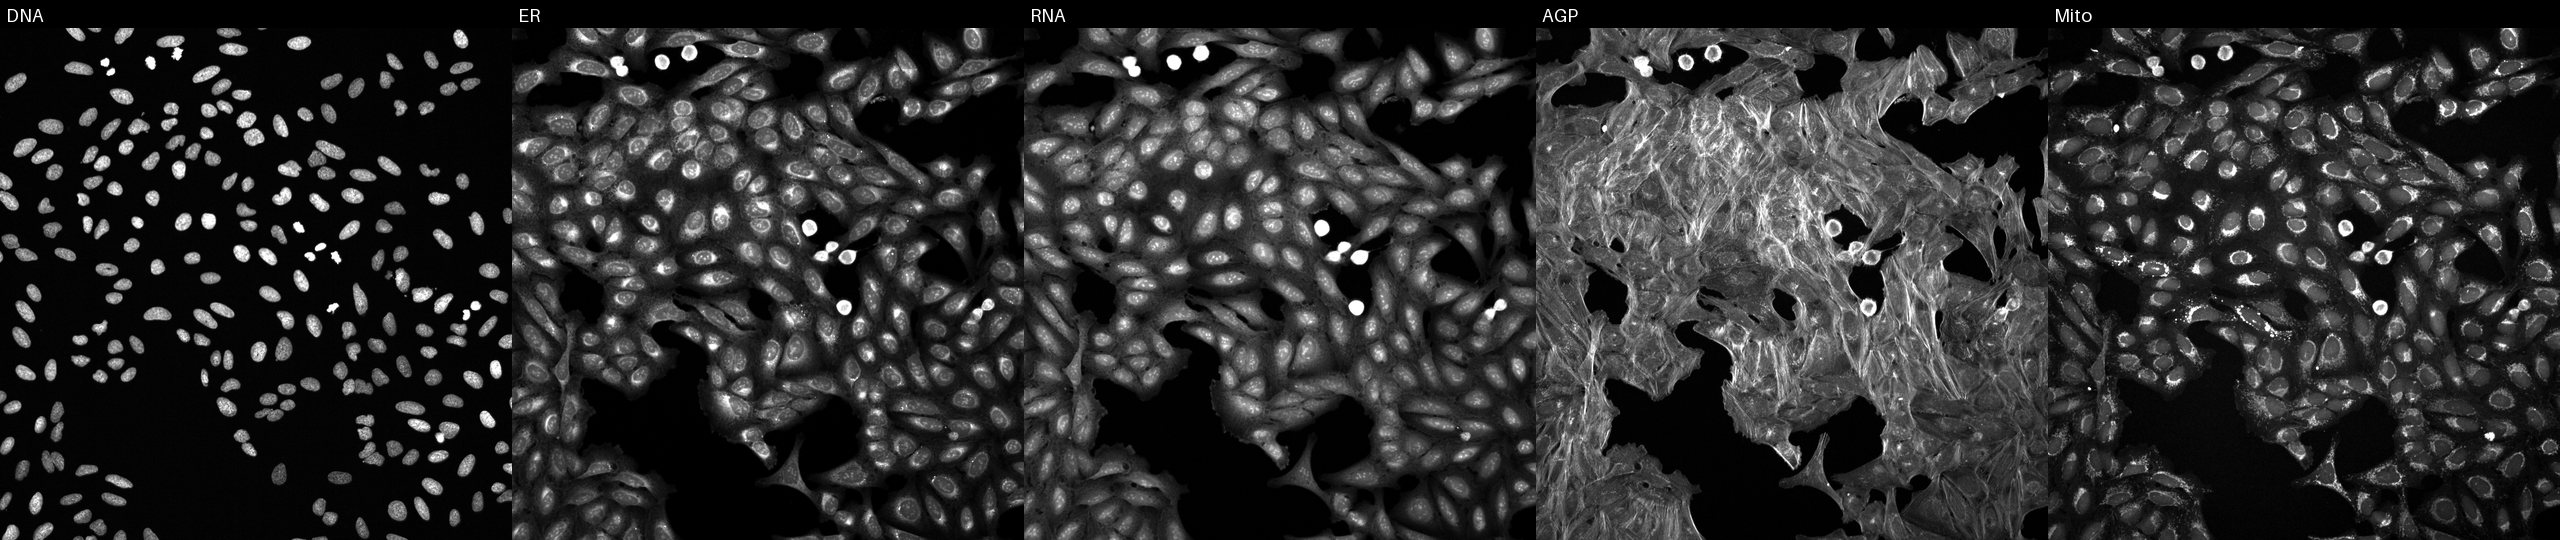
JUMP Cell Painting — TARGET2 plate. U2OS cells treated with a small-molecule compound (InChIKey KRKNYBCHXYNGOX-UHFFFAOYSA-N) (JUMP id JCP2022_046524). From left to right: DNA, ER, RNA, AGP, and Mito.